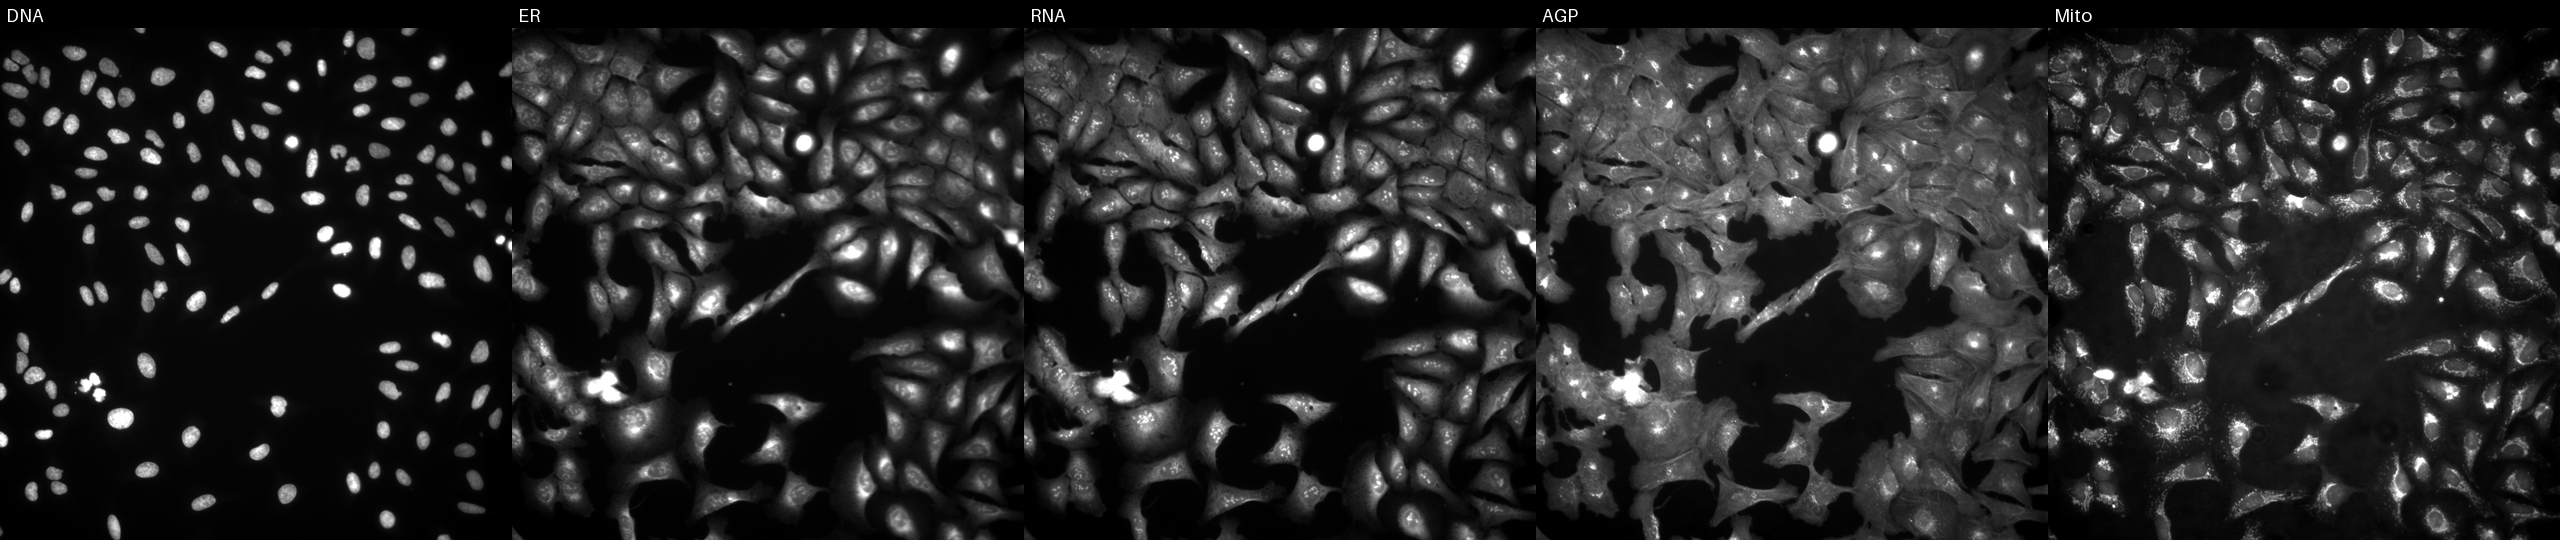
Five-channel Cell Painting image of U2OS cells transduced with an ORF construct for GLIS3-AS1 (JUMP id JCP2022_909568). Panels show, left to right, DNA, ER, RNA, AGP, and Mito. Source 4, plate BR00123509, well H23.